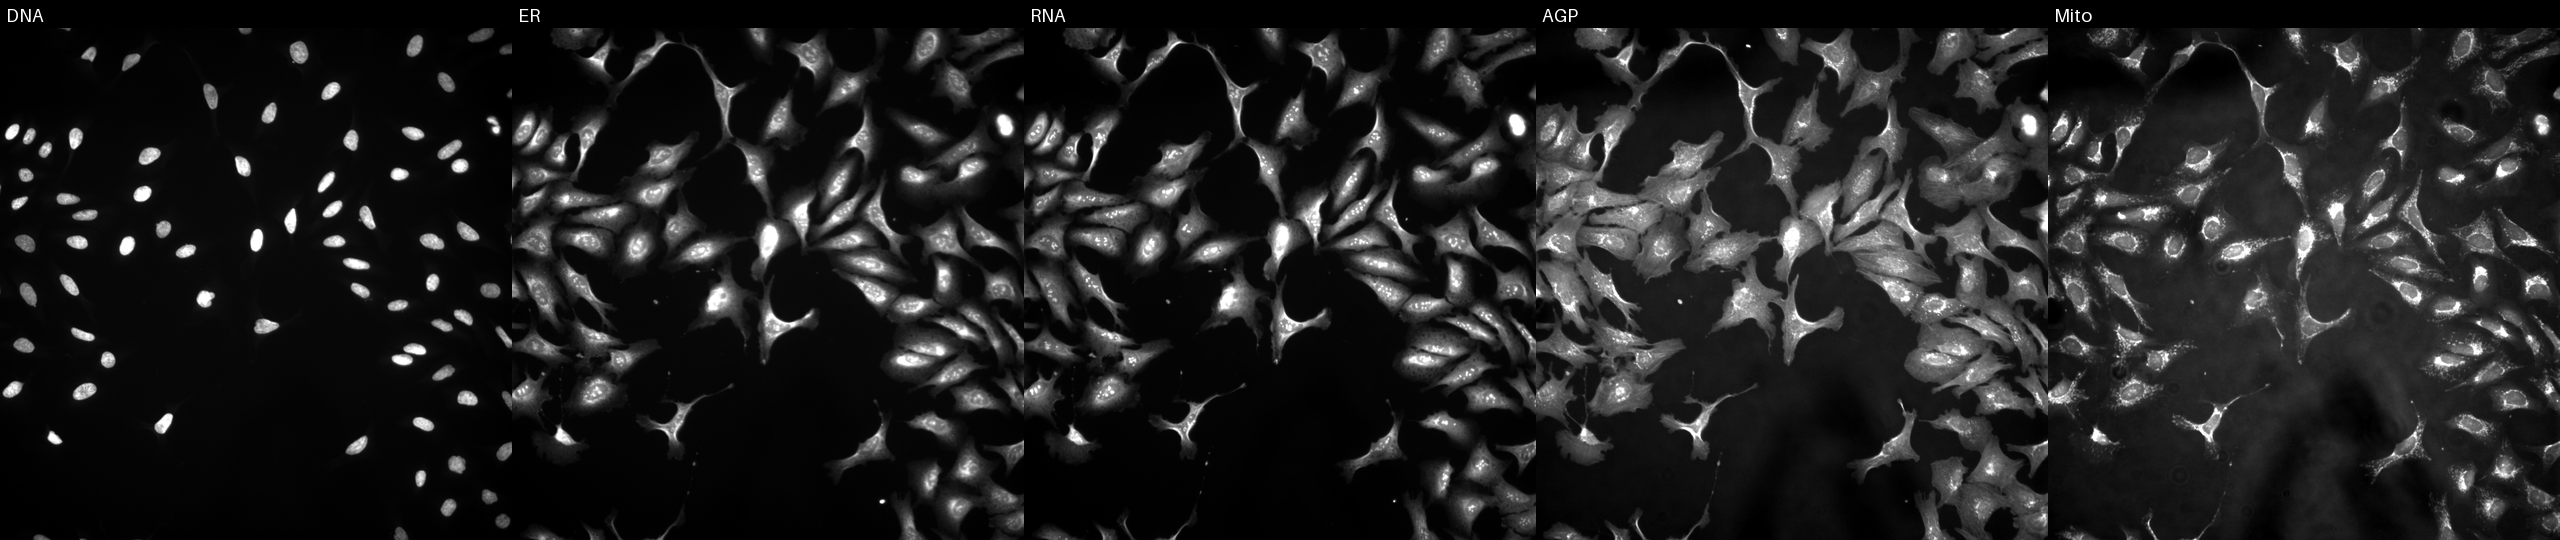
This image strip shows the five Cell Painting channels for a single field of U2OS cells transduced with an ORF construct for RPS10 (JUMP id JCP2022_901357). The five panels, left to right, show Hoechst 33342, concanavalin A, SYTO 14, phalloidin and WGA, MitoTracker.